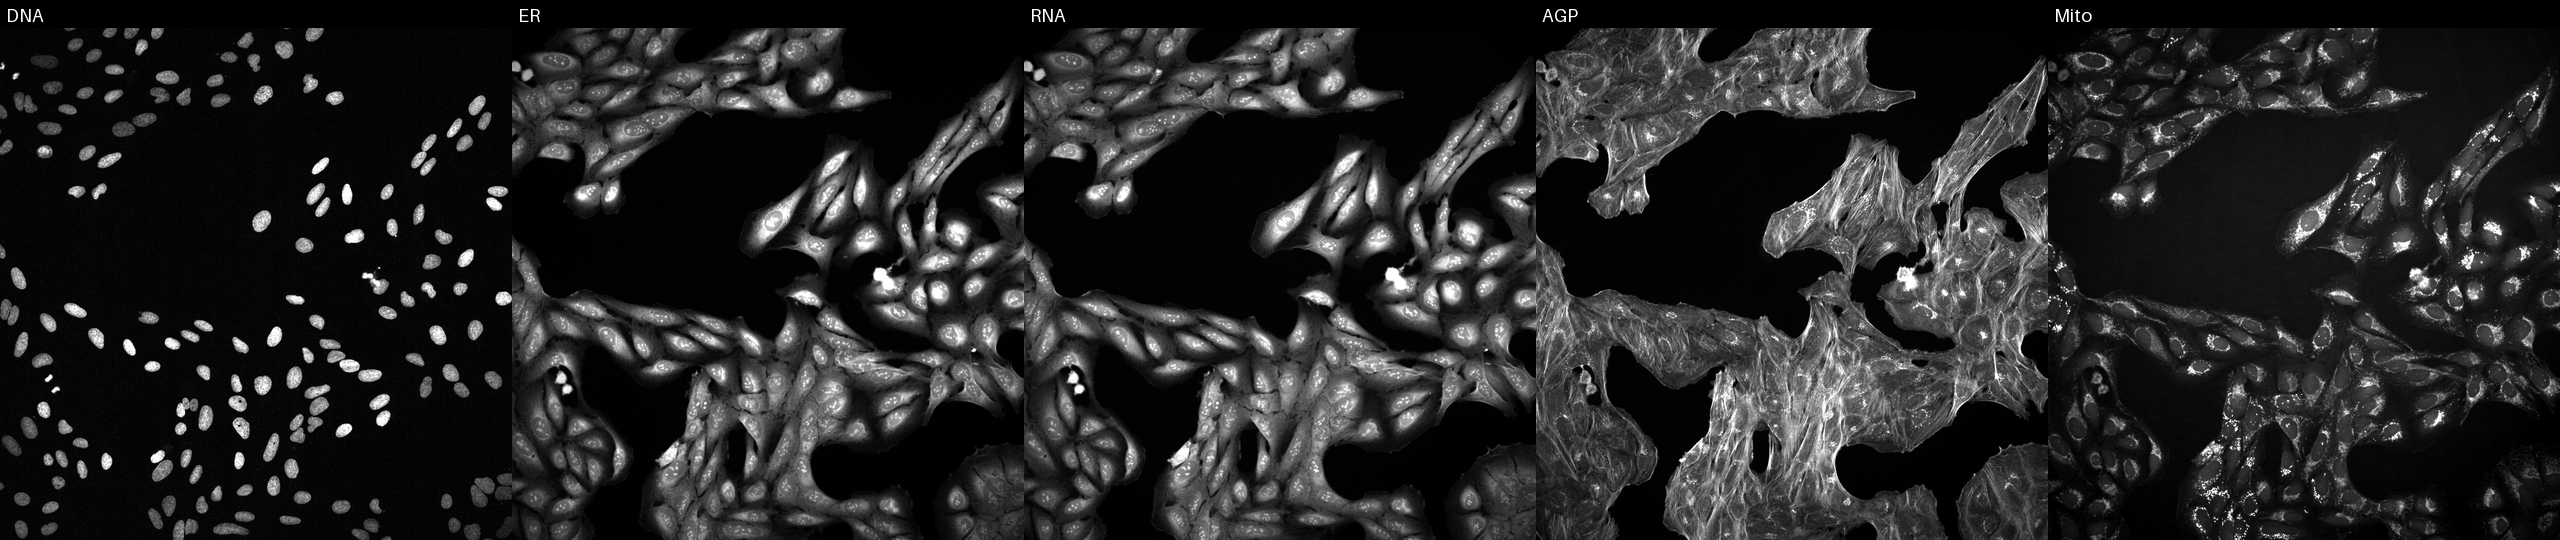
This image strip shows the five Cell Painting channels for a single field of U2OS cells exposed to a small-molecule compound (InChIKey LMZPSNYJVWNLHJ-UHFFFAOYSA-N). Panels show, left to right, DNA, ER, RNA, AGP, and Mito.